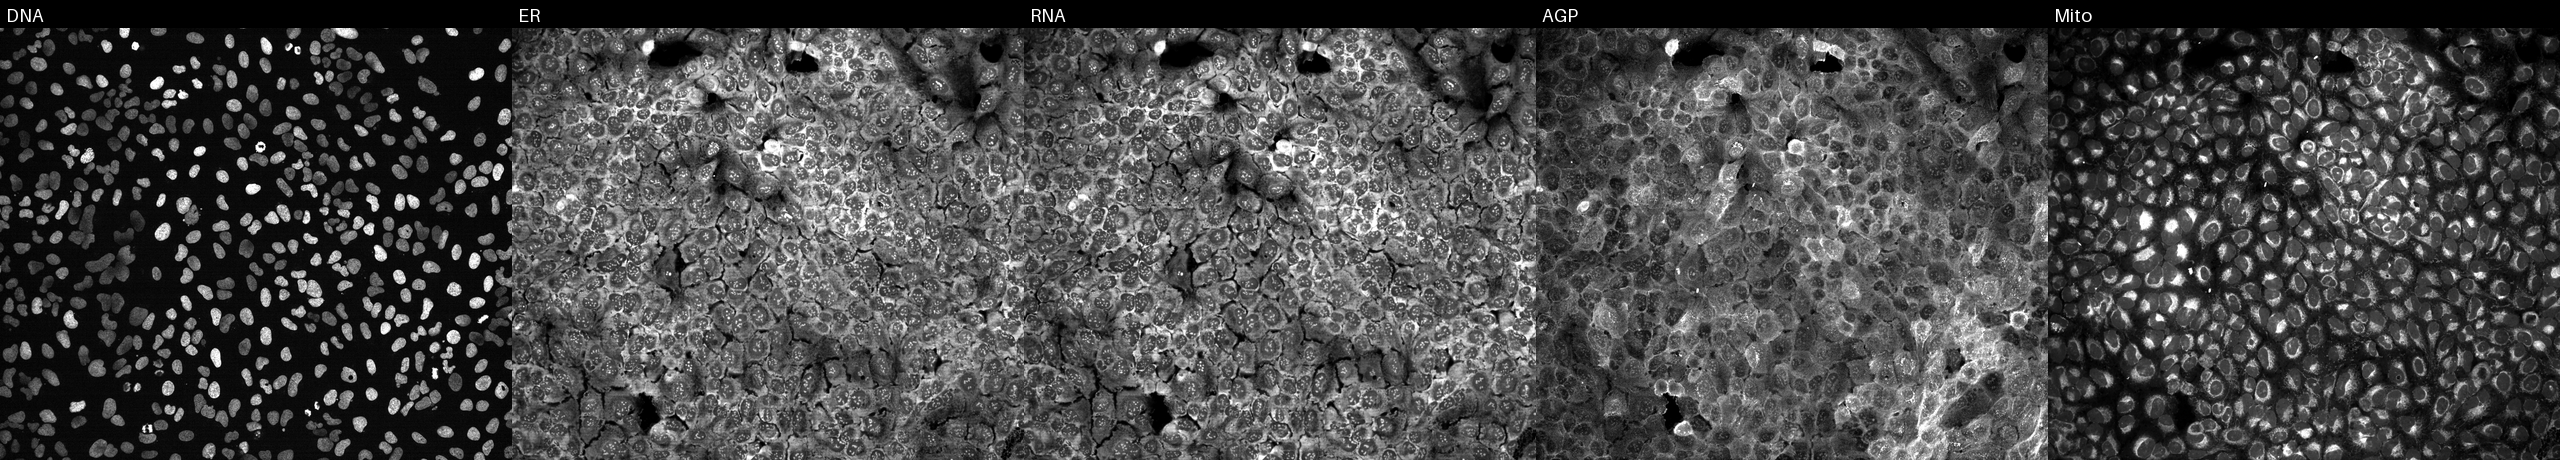
U2OS cells, Cell Painting assay, following CRISPR knockout of POLR3H. The five panels, left to right, show DNA (nuclei); ER (endoplasmic reticulum); RNA (nucleoli and cytoplasmic RNA); AGP (actin cytoskeleton, Golgi, and plasma membrane); Mito (mitochondria). Each panel is percentile-stretched 16-bit fluorescence.